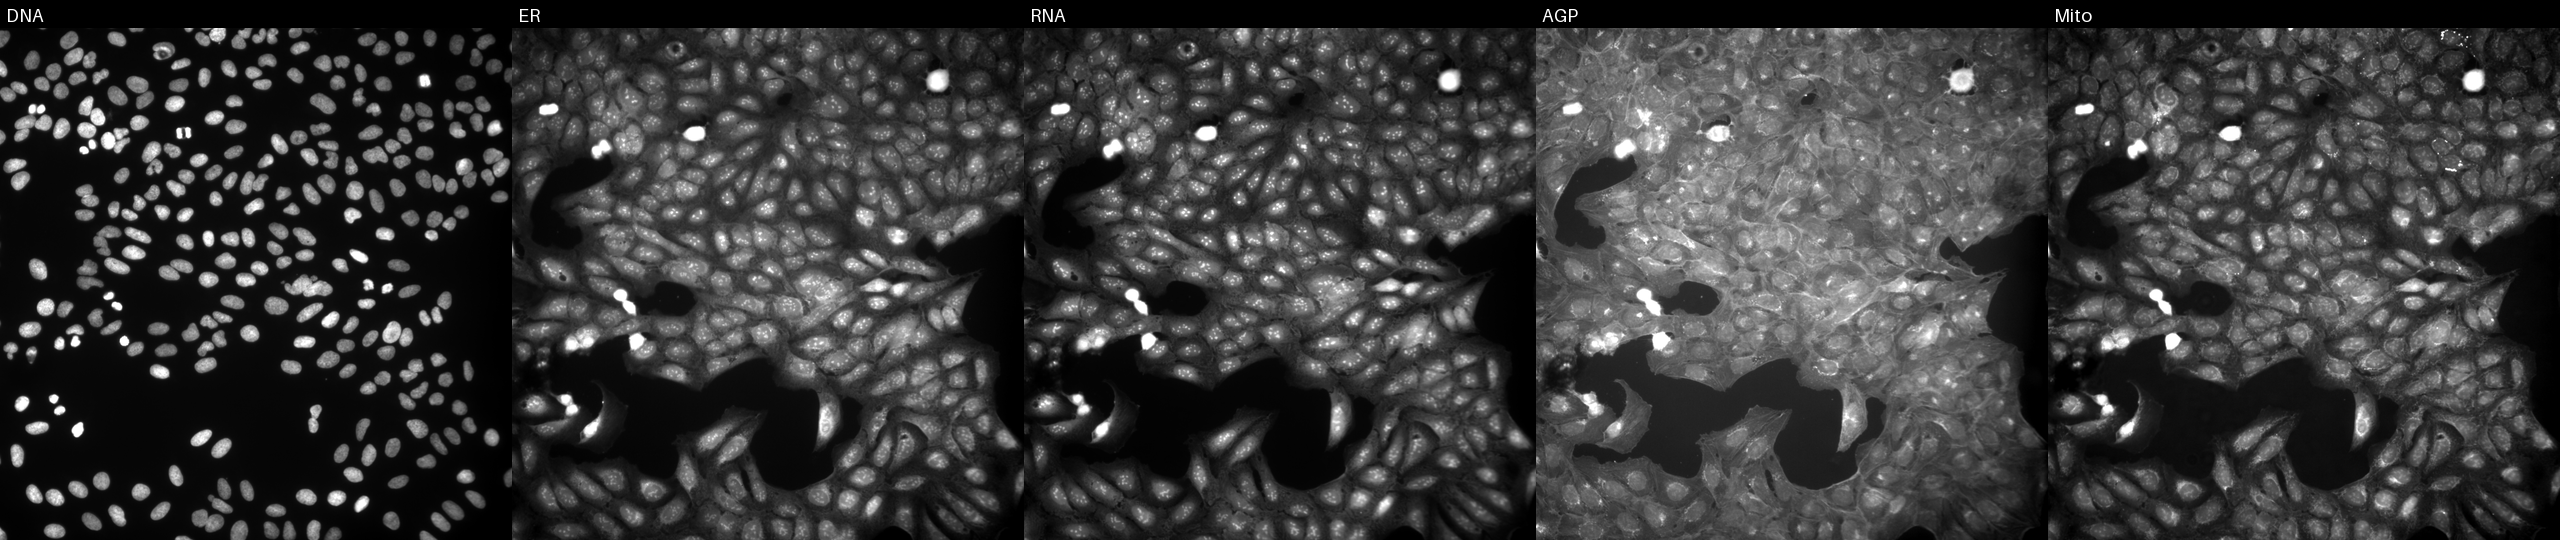
Panels show, left to right, DNA (nuclei); ER (endoplasmic reticulum); RNA (nucleoli and cytoplasmic RNA); AGP (actin cytoskeleton, Golgi, and plasma membrane); Mito (mitochondria). U2OS osteosarcoma cells treated with a small-molecule compound (JUMP id JCP2022_079917). Cell Painting assay, JUMP-CP dataset.